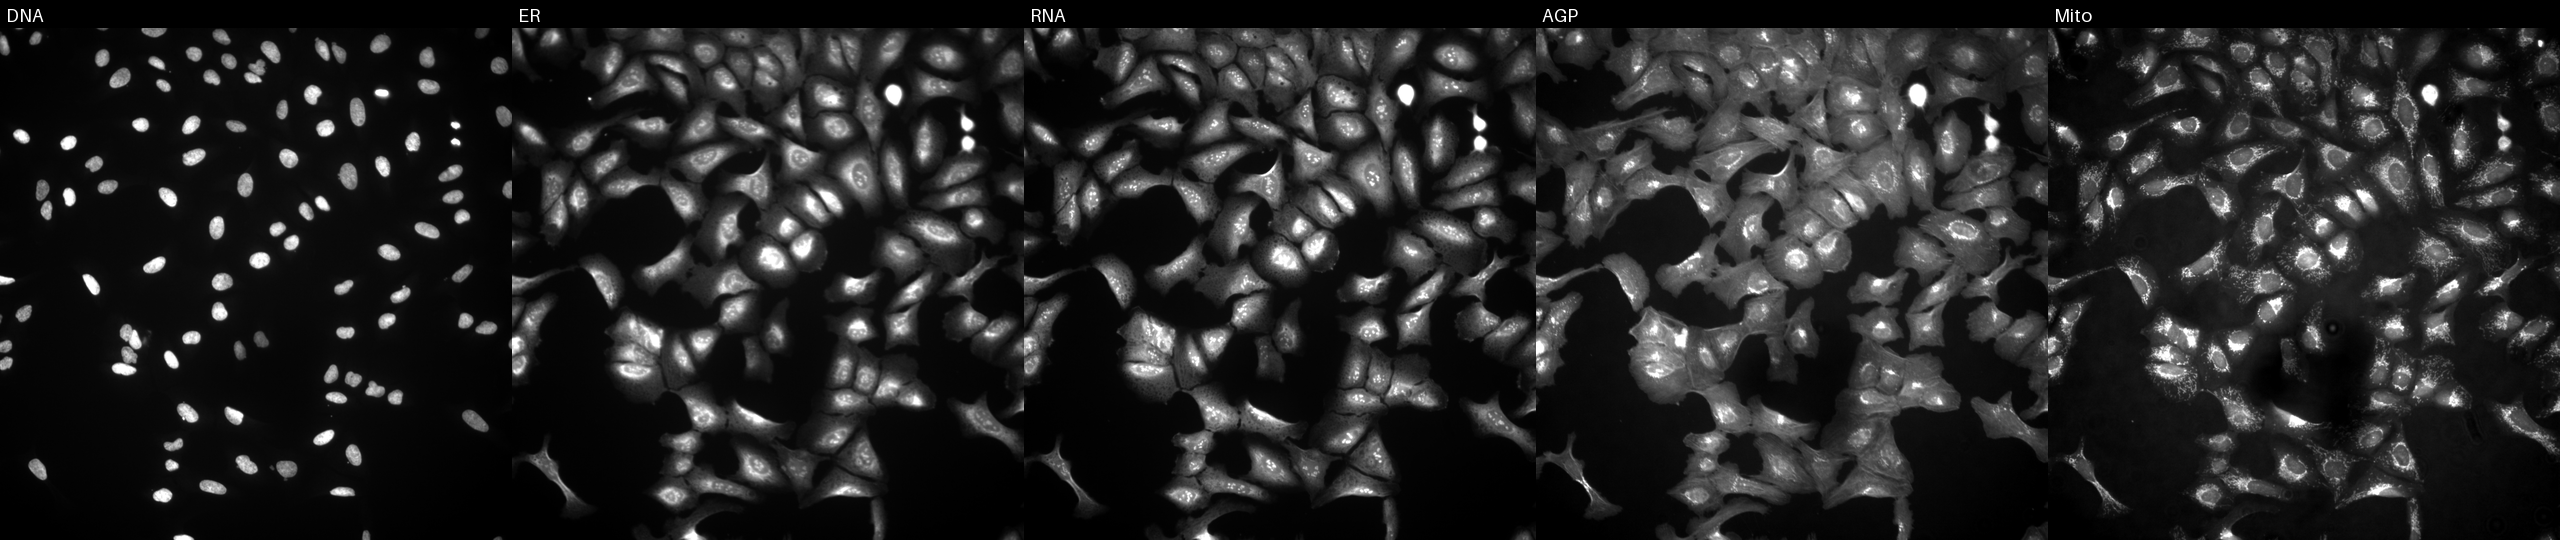
High-content fluorescence microscopy (Cell Painting). Cell line: U2OS. Perturbation: with EHD2 overexpressed (ORF). Panels show, left to right, DNA (nuclei); ER (endoplasmic reticulum); RNA (nucleoli and cytoplasmic RNA); AGP (actin cytoskeleton, Golgi, and plasma membrane); Mito (mitochondria).